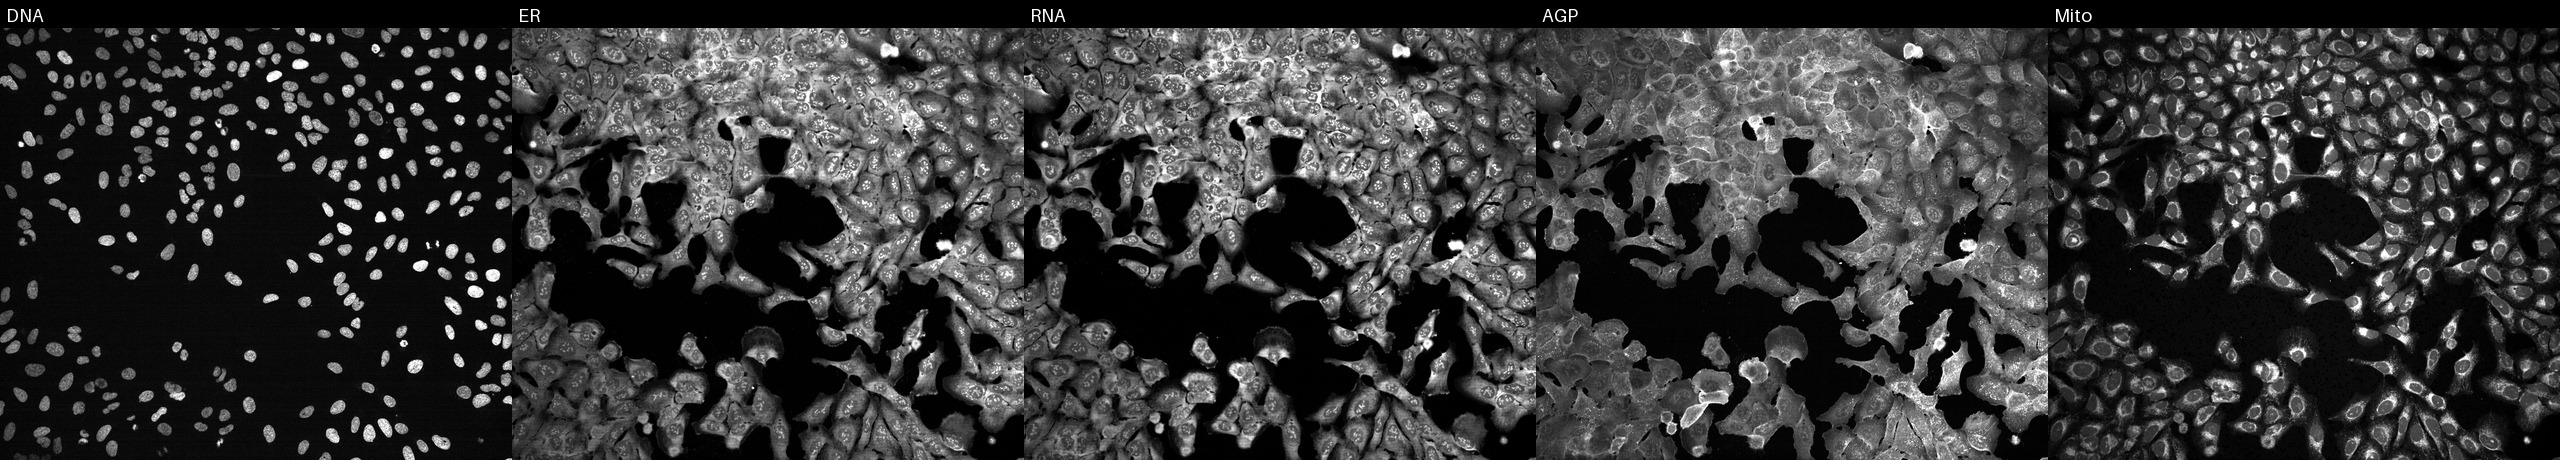
High-content fluorescence microscopy (Cell Painting). Cell line: U2OS. Perturbation: following CRISPR knockout of IRF1. The five panels, left to right, show Hoechst 33342, concanavalin A, SYTO 14, phalloidin and WGA, MitoTracker. Source 13, plate CP-CC9-R6-19, well D04.